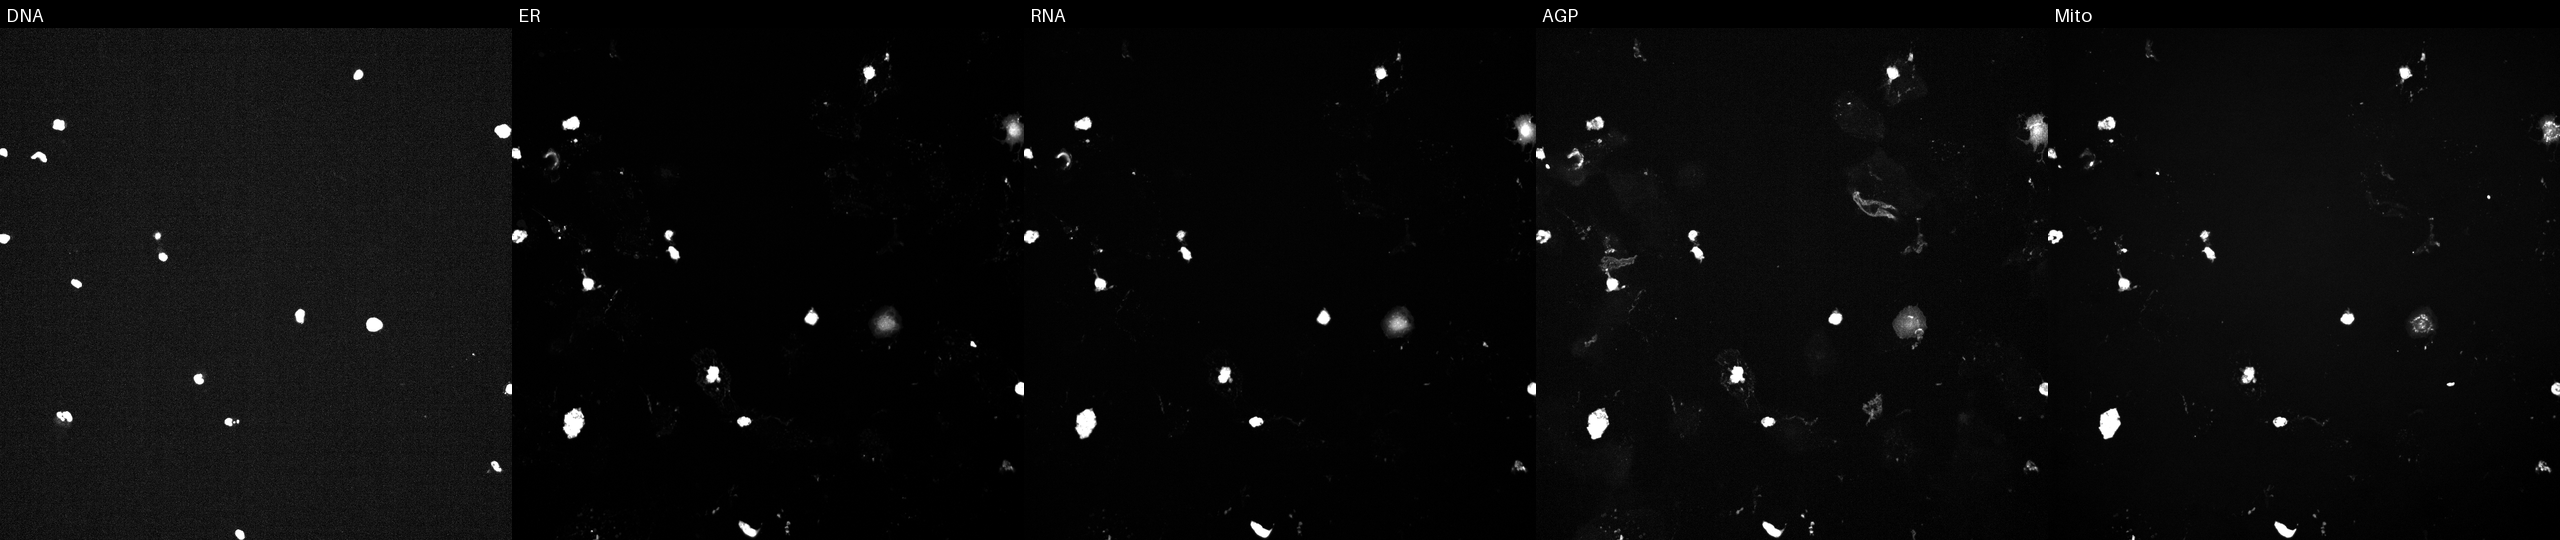
Panels show, left to right, Hoechst 33342, concanavalin A, SYTO 14, phalloidin and WGA, MitoTracker. U2OS osteosarcoma cells treated with a small-molecule compound (InChIKey XUZQTIZWMHMWOC-UHFFFAOYSA-N). Cell Painting assay, JUMP-CP dataset. Source 6, plate 110000293081, well K13.